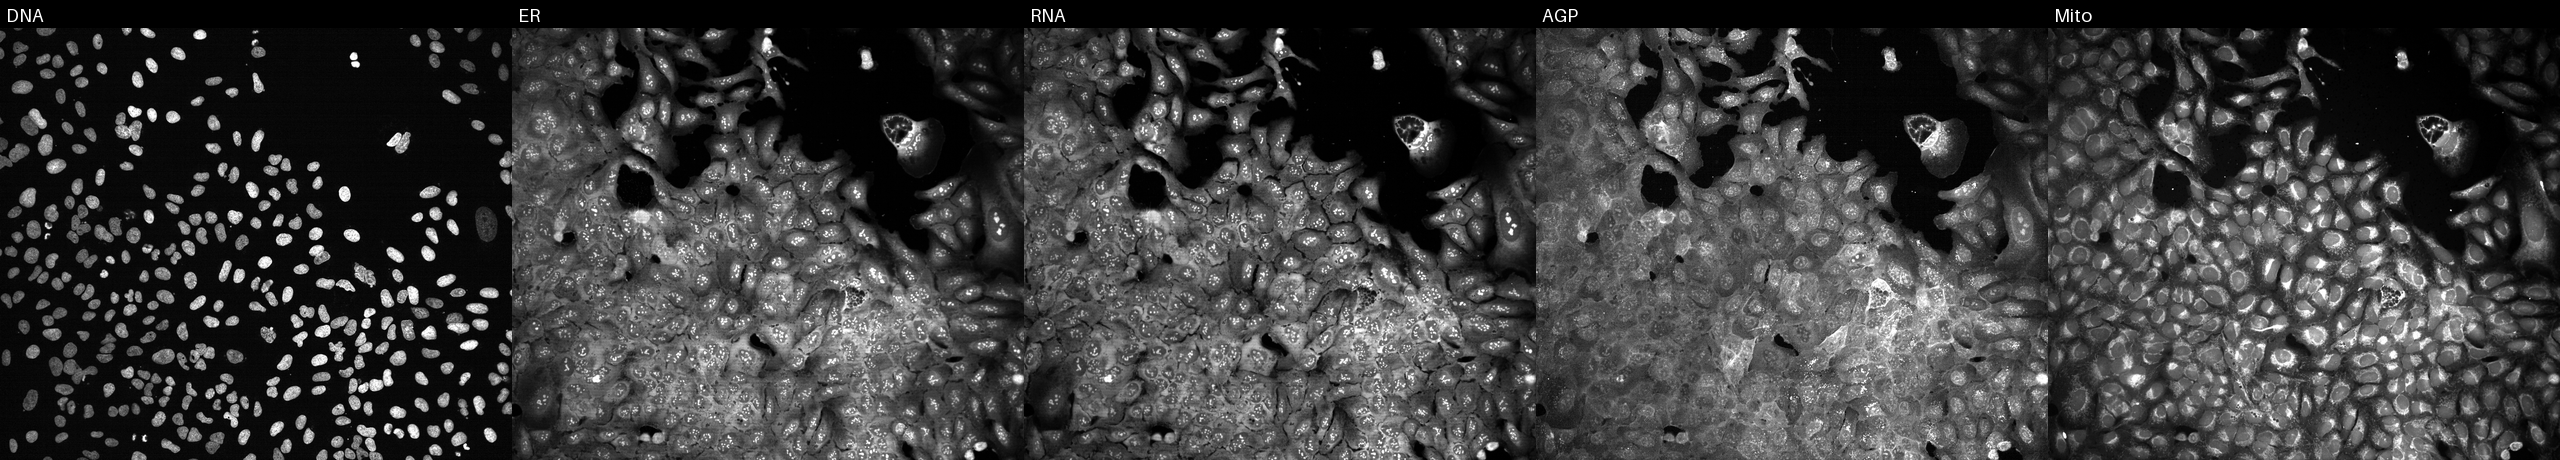
From left to right: DNA (nuclei); ER (endoplasmic reticulum); RNA (nucleoli and cytoplasmic RNA); AGP (actin cytoskeleton, Golgi, and plasma membrane); Mito (mitochondria). U2OS osteosarcoma cells CRISPR-edited to disrupt SLC6A14 (JUMP id JCP2022_806569). Cell Painting assay, JUMP-CP dataset. Source 13, plate CP-CC9-R5-01, well O04.